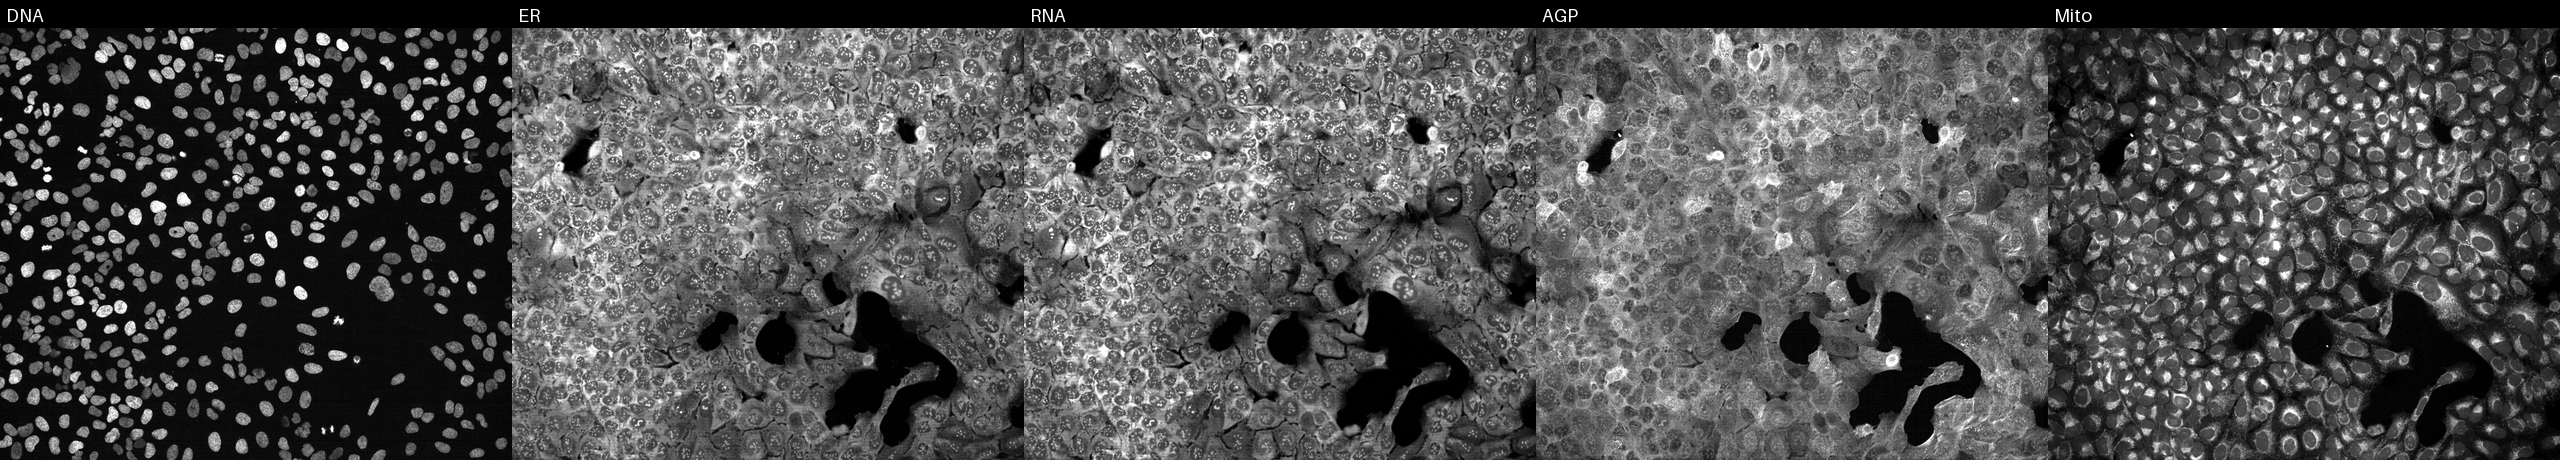
JUMP Cell Painting — CRISPR plate. U2OS cells following CRISPR knockout of CA7 (JUMP id JCP2022_800983). From left to right: DNA (nuclei); ER (endoplasmic reticulum); RNA (nucleoli and cytoplasmic RNA); AGP (actin cytoskeleton, Golgi, and plasma membrane); Mito (mitochondria).